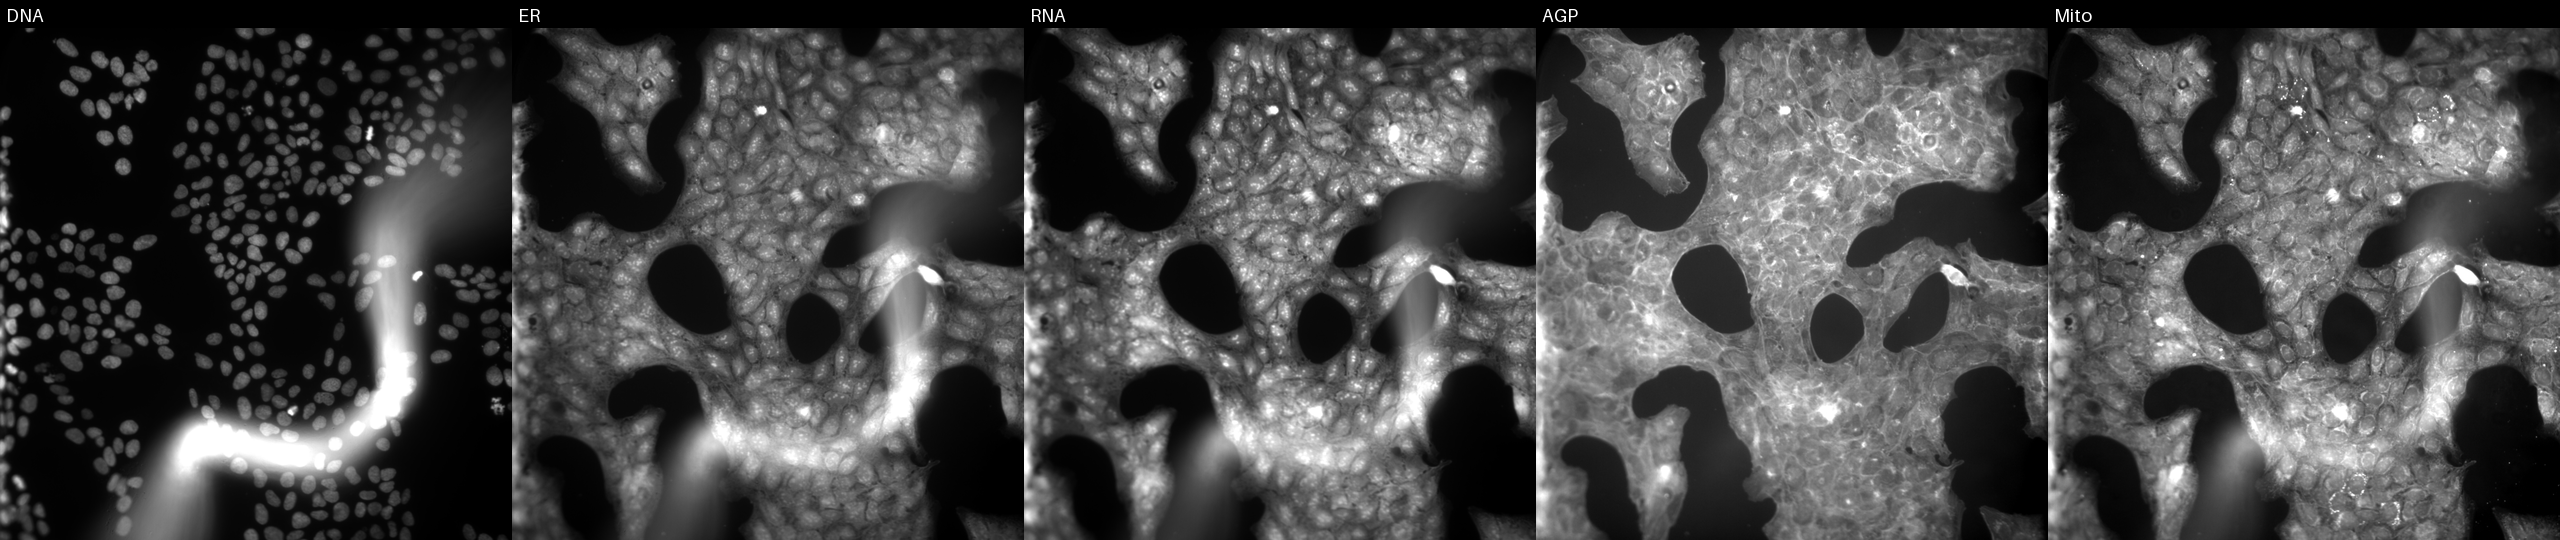
The five panels, left to right, show DNA, ER, RNA, AGP, and Mito. U2OS osteosarcoma cells treated with a small-molecule compound (InChIKey IBCXZJCWDGCXQT-UHFFFAOYSA-N) (JUMP id JCP2022_033954). Cell Painting assay, JUMP-CP dataset. Source 9, plate GR00003381, well AC01.